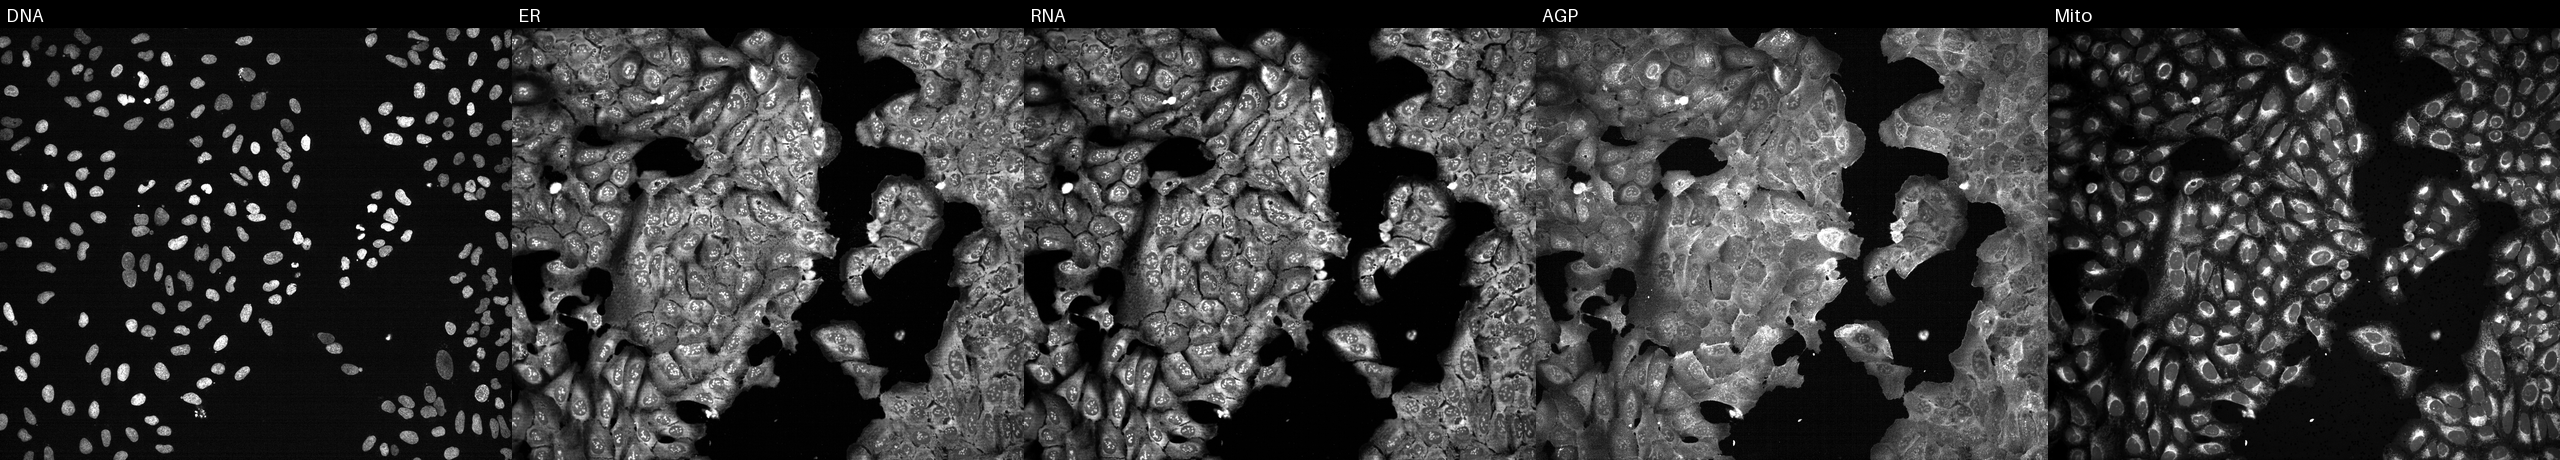
JUMP Cell Painting — CRISPR plate. U2OS cells CRISPR-edited to disrupt ALDH3B1. From left to right: DNA (nuclei); ER (endoplasmic reticulum); RNA (nucleoli and cytoplasmic RNA); AGP (actin cytoskeleton, Golgi, and plasma membrane); Mito (mitochondria). Source 13, plate CP-CC9-R2-02, well E18.